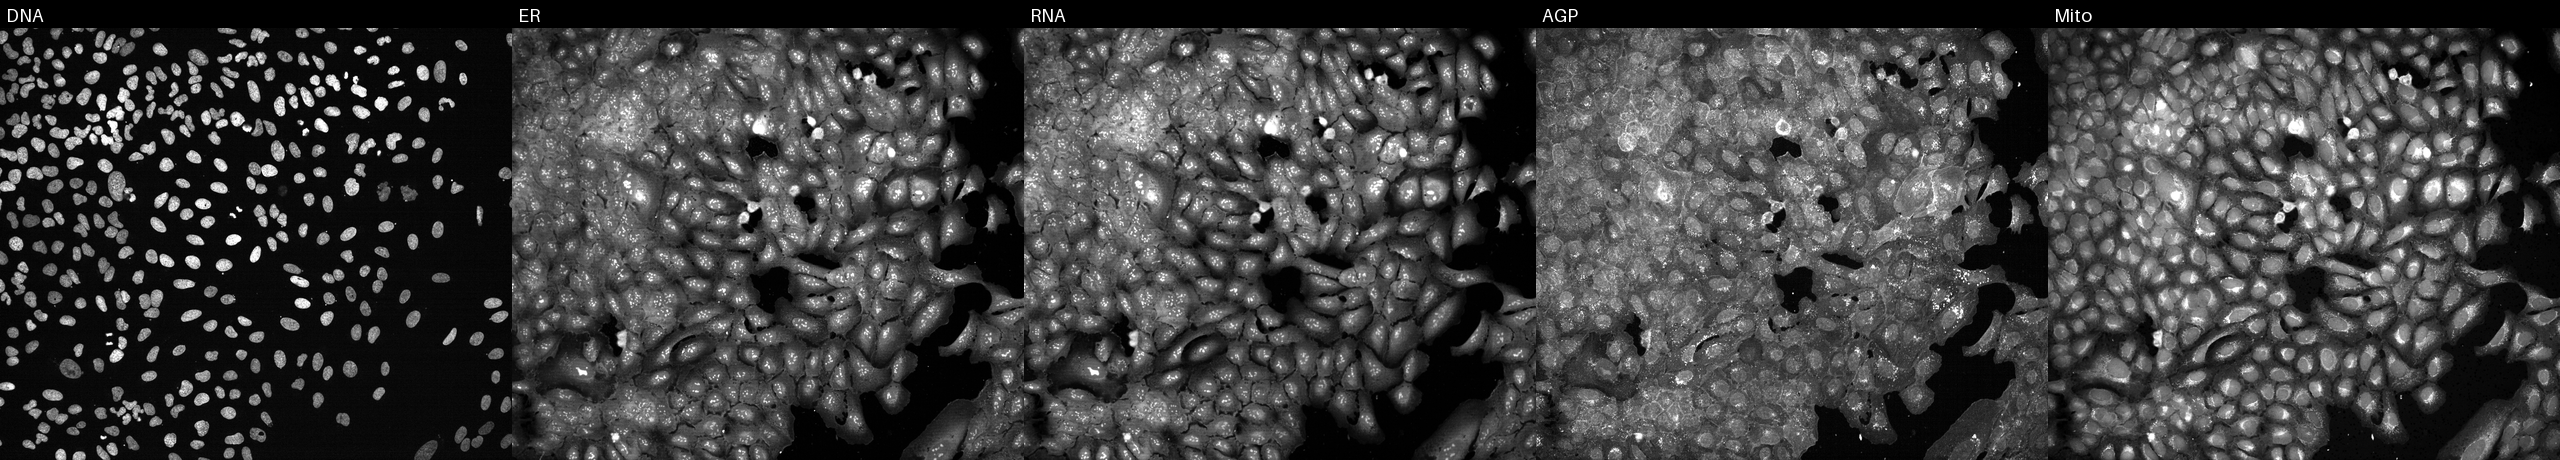
Channels (left→right): Hoechst 33342, concanavalin A, SYTO 14, phalloidin and WGA, MitoTracker. U2OS osteosarcoma cells with ATP8B4 knocked out by CRISPR (JUMP id JCP2022_800752). Cell Painting assay, JUMP-CP dataset. Source 13, plate CP-CC9-R1-02, well J09.